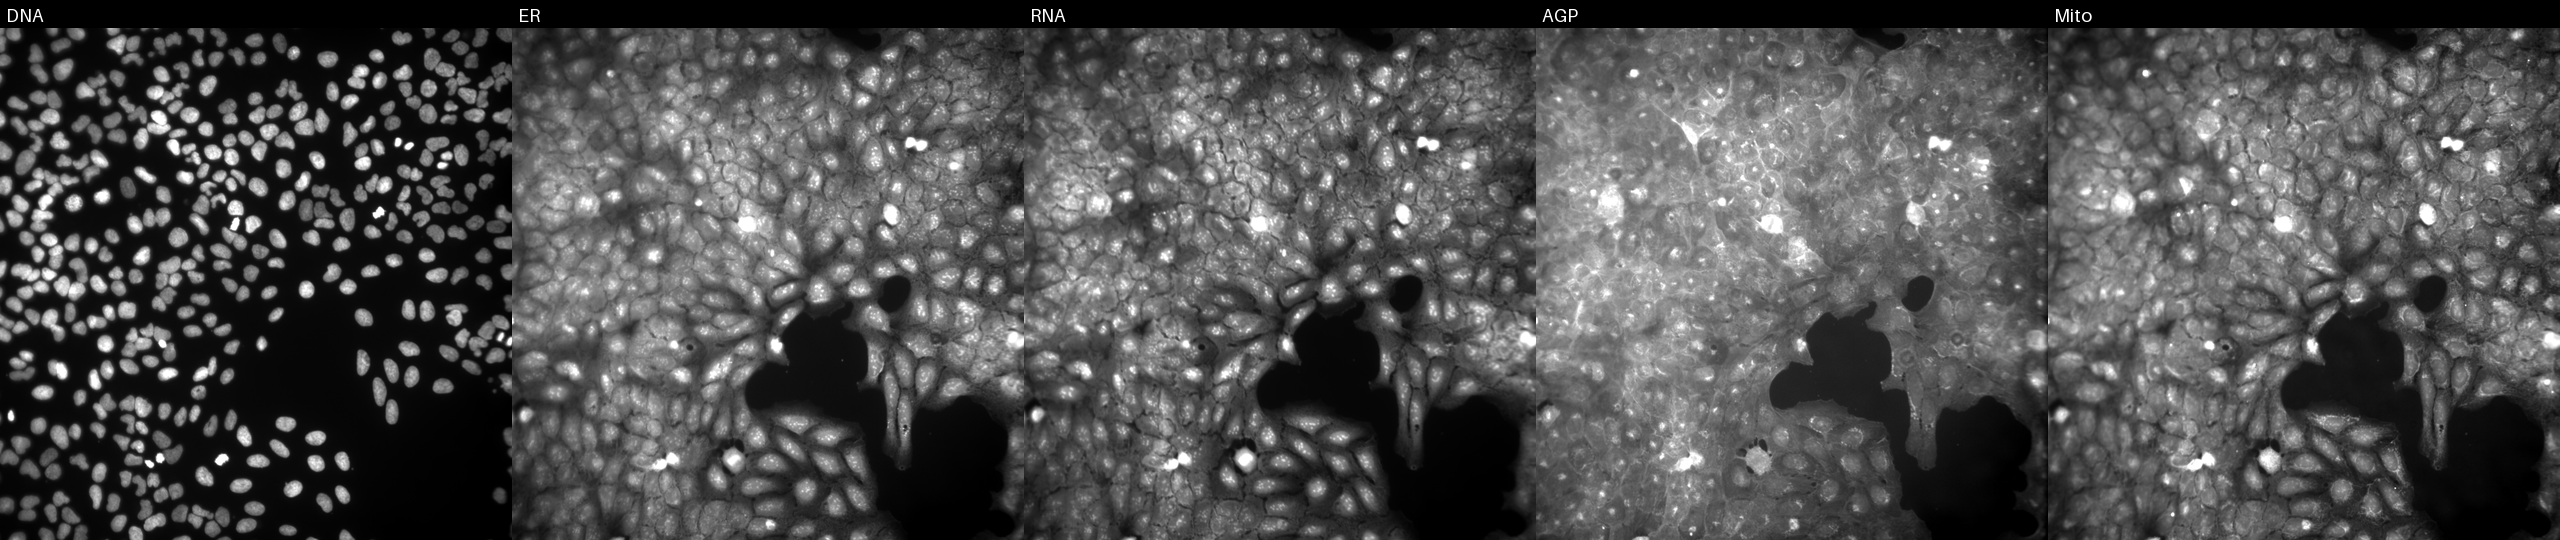
From left to right: DNA (nuclei); ER (endoplasmic reticulum); RNA (nucleoli and cytoplasmic RNA); AGP (actin cytoskeleton, Golgi, and plasma membrane); Mito (mitochondria). U2OS osteosarcoma cells treated with a small-molecule compound (InChIKey PPIPIDNPOOSYDM-UHFFFAOYSA-N) [SMILES: O=C(NNC(=O)c1cccs1)c1ccc([N+](=O)[O-])cc1]. Cell Painting assay, JUMP-CP dataset.